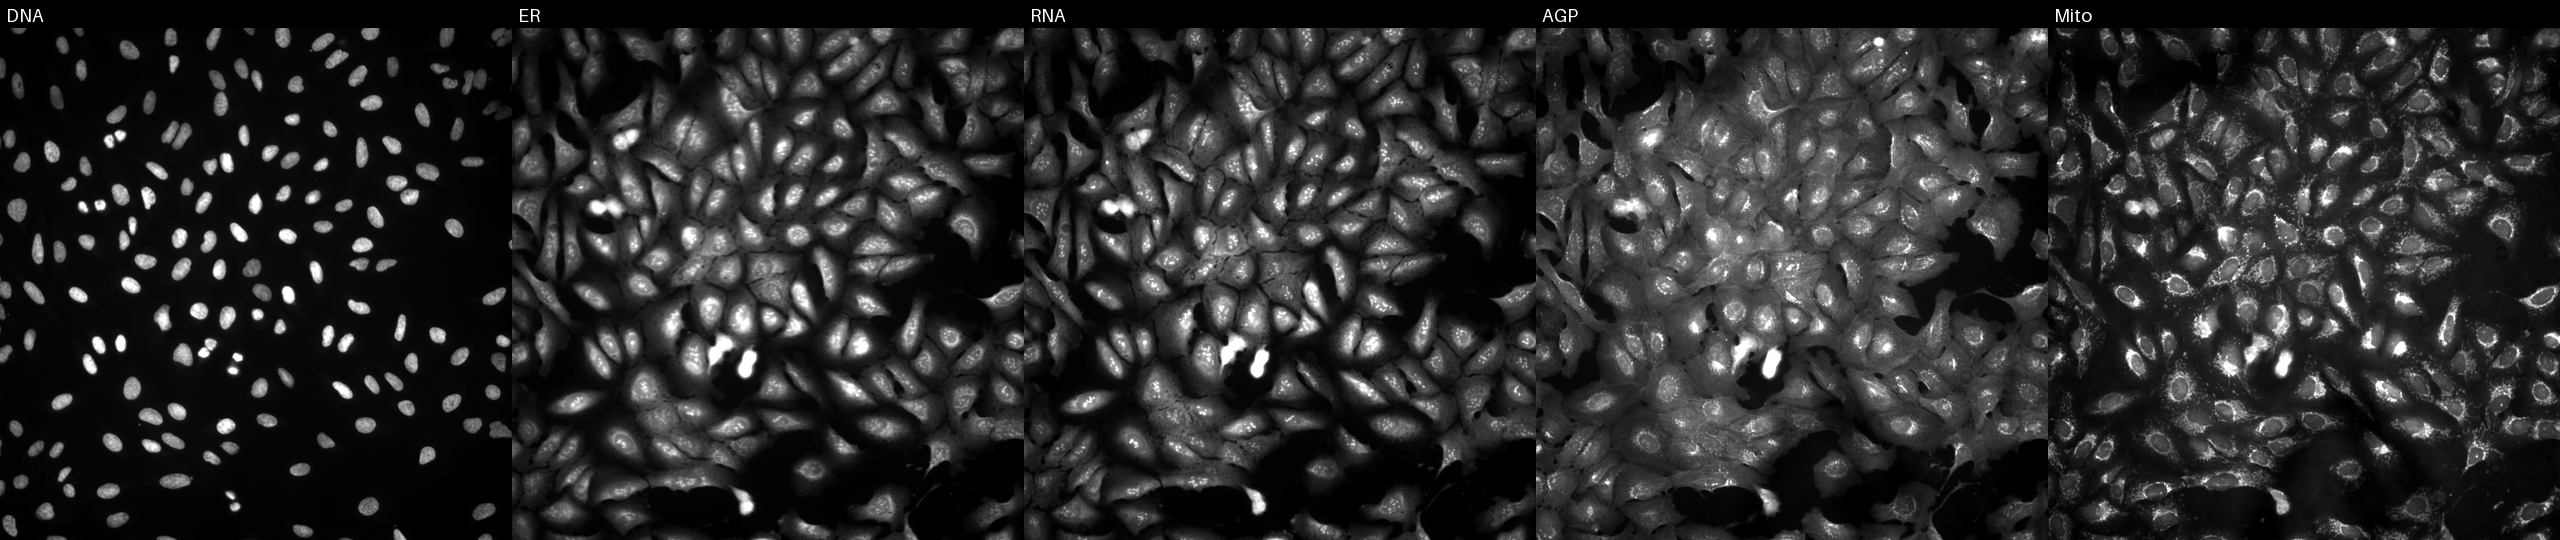
This image strip shows the five Cell Painting channels for a single field of U2OS cells overexpressing FBXW10 via ORF transduction. The five panels, left to right, show DNA, ER, RNA, AGP, and Mito. Source 4, plate BR00121543, well E03.